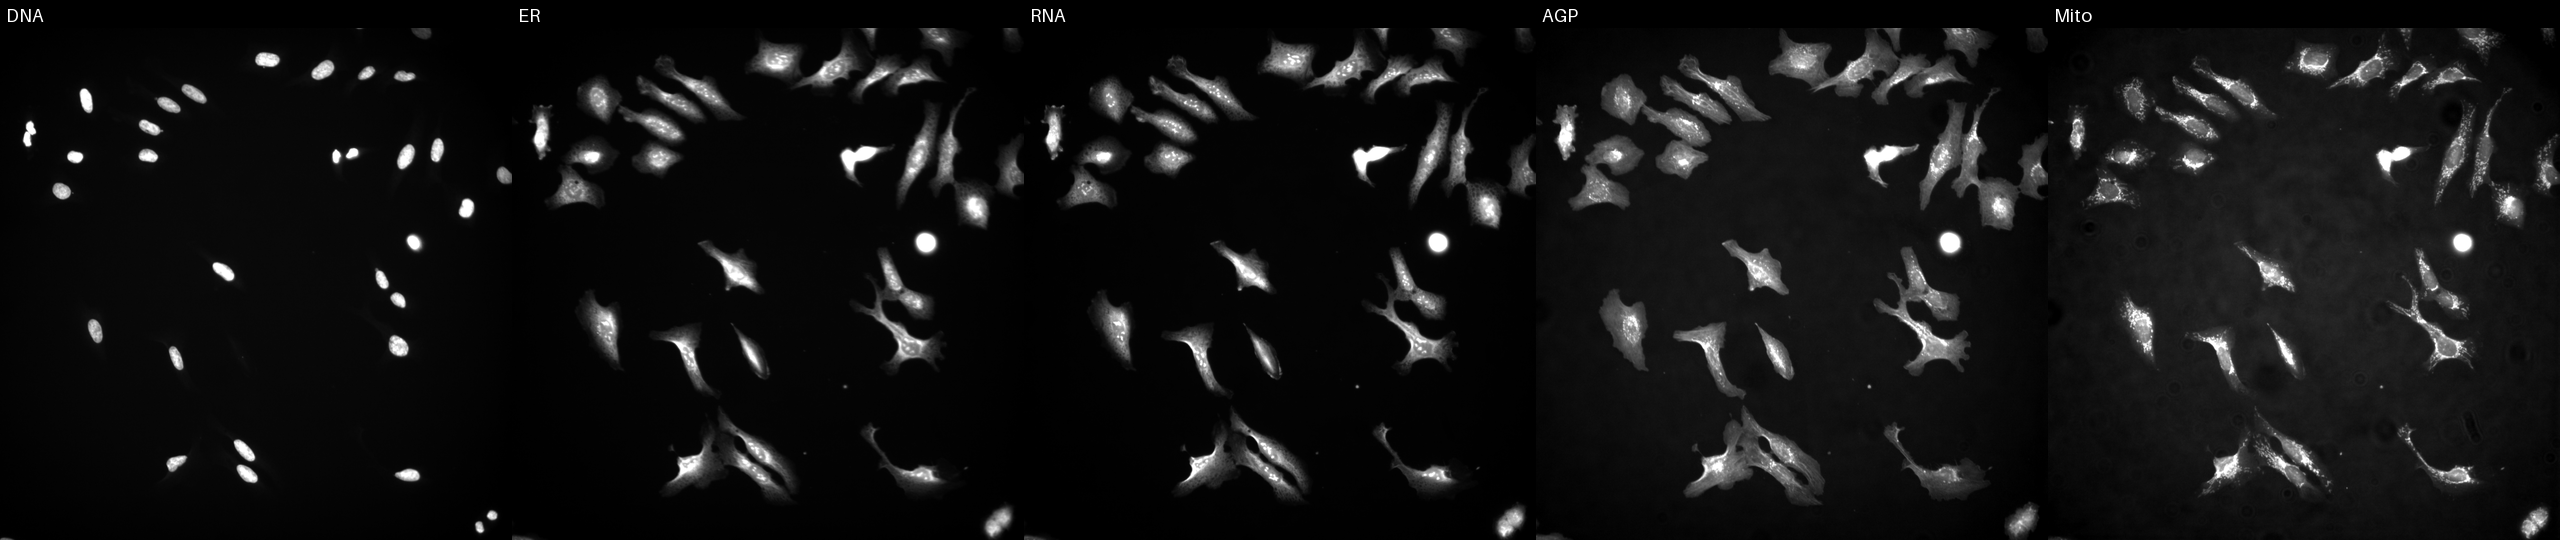
This image strip shows the five Cell Painting channels for a single field of U2OS cells with RBP7 overexpressed (ORF). From left to right: Hoechst 33342, concanavalin A, SYTO 14, phalloidin and WGA, MitoTracker.